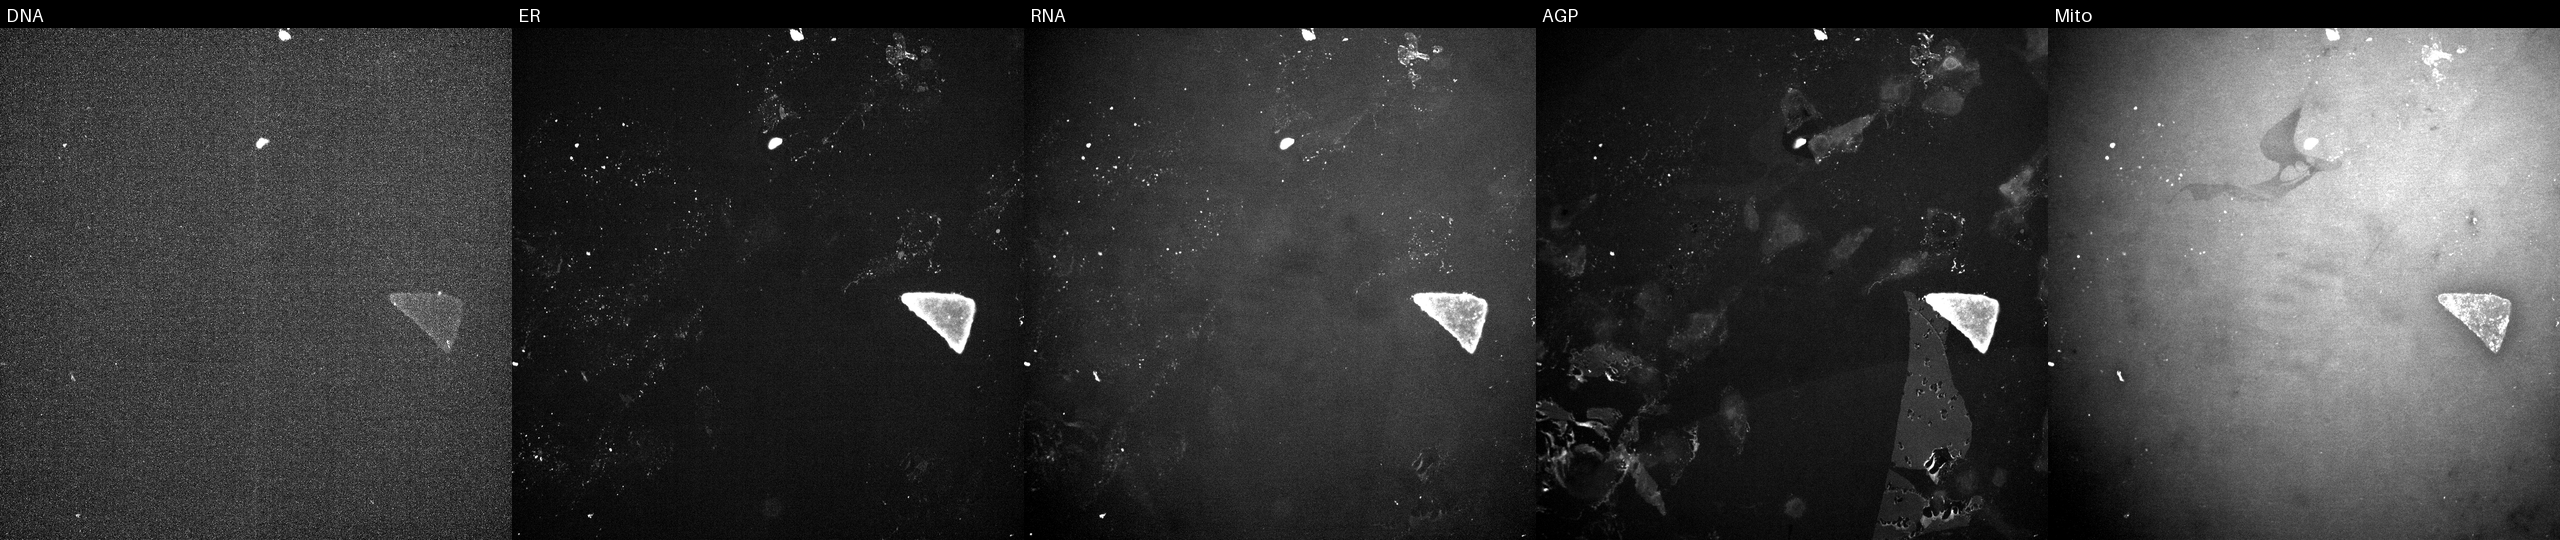
Five-channel Cell Painting image of U2OS cells exposed to a small-molecule compound (InChIKey RXWNCPJZOCPEPQ-UHFFFAOYSA-N). Channels (left→right): DNA (nuclei); ER (endoplasmic reticulum); RNA (nucleoli and cytoplasmic RNA); AGP (actin cytoskeleton, Golgi, and plasma membrane); Mito (mitochondria). Source 10, plate Dest210727-153003, well G10.